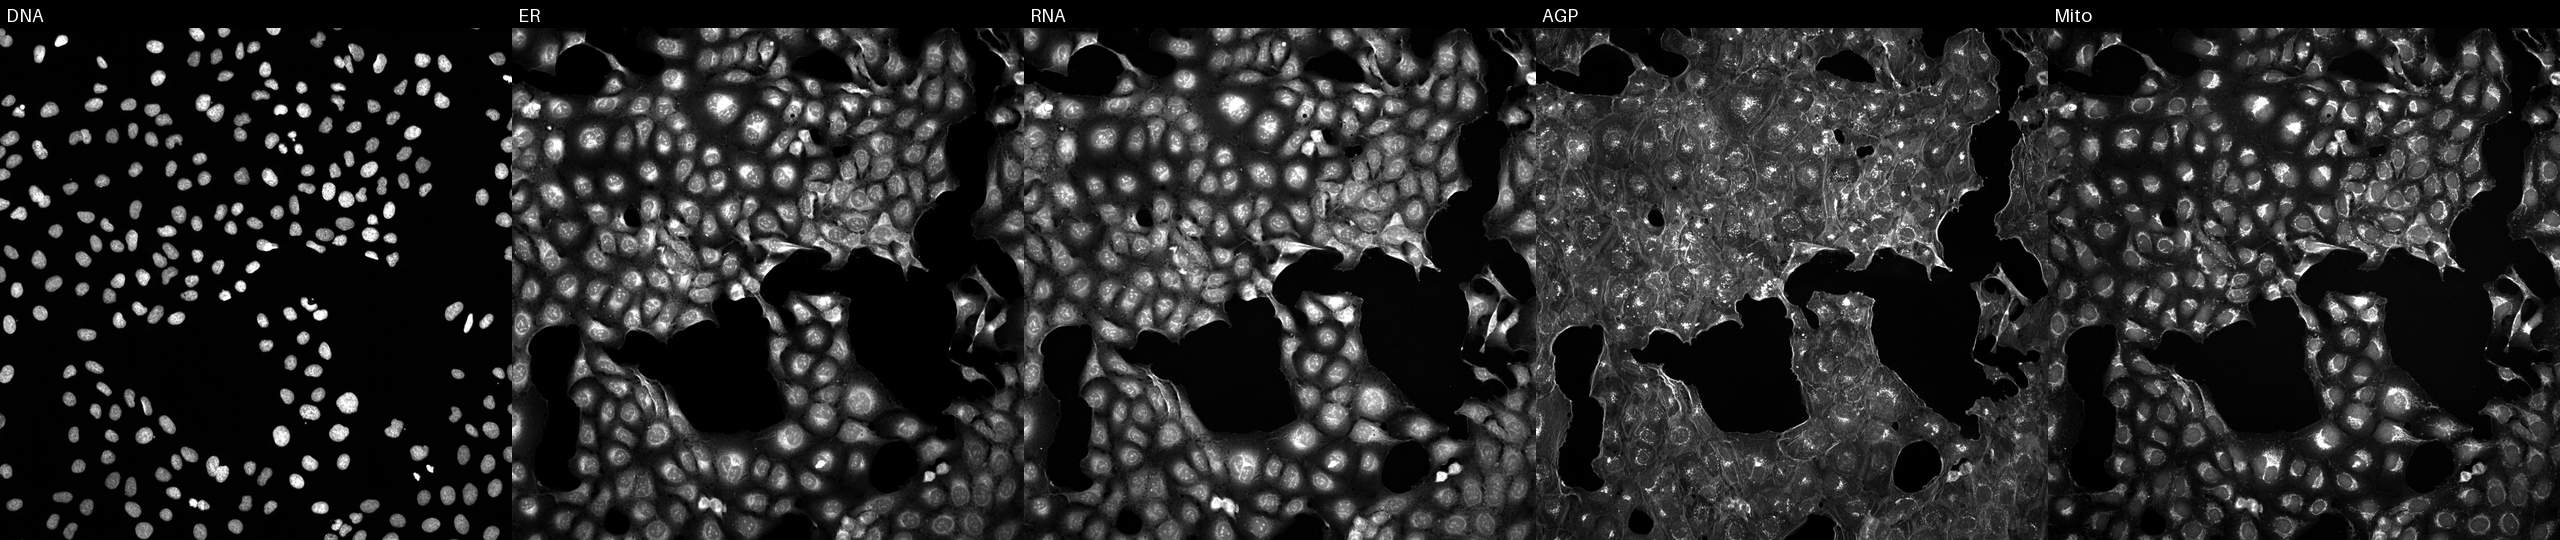
Five-channel Cell Painting image of U2OS cells perturbed with a small-molecule compound (InChIKey GDVRVPIXWXOKQO-UHFFFAOYSA-N) (JUMP id JCP2022_024824). The five panels, left to right, show Hoechst 33342, concanavalin A, SYTO 14, phalloidin and WGA, MitoTracker. Source 5, plate ACPJUM012, well E19.